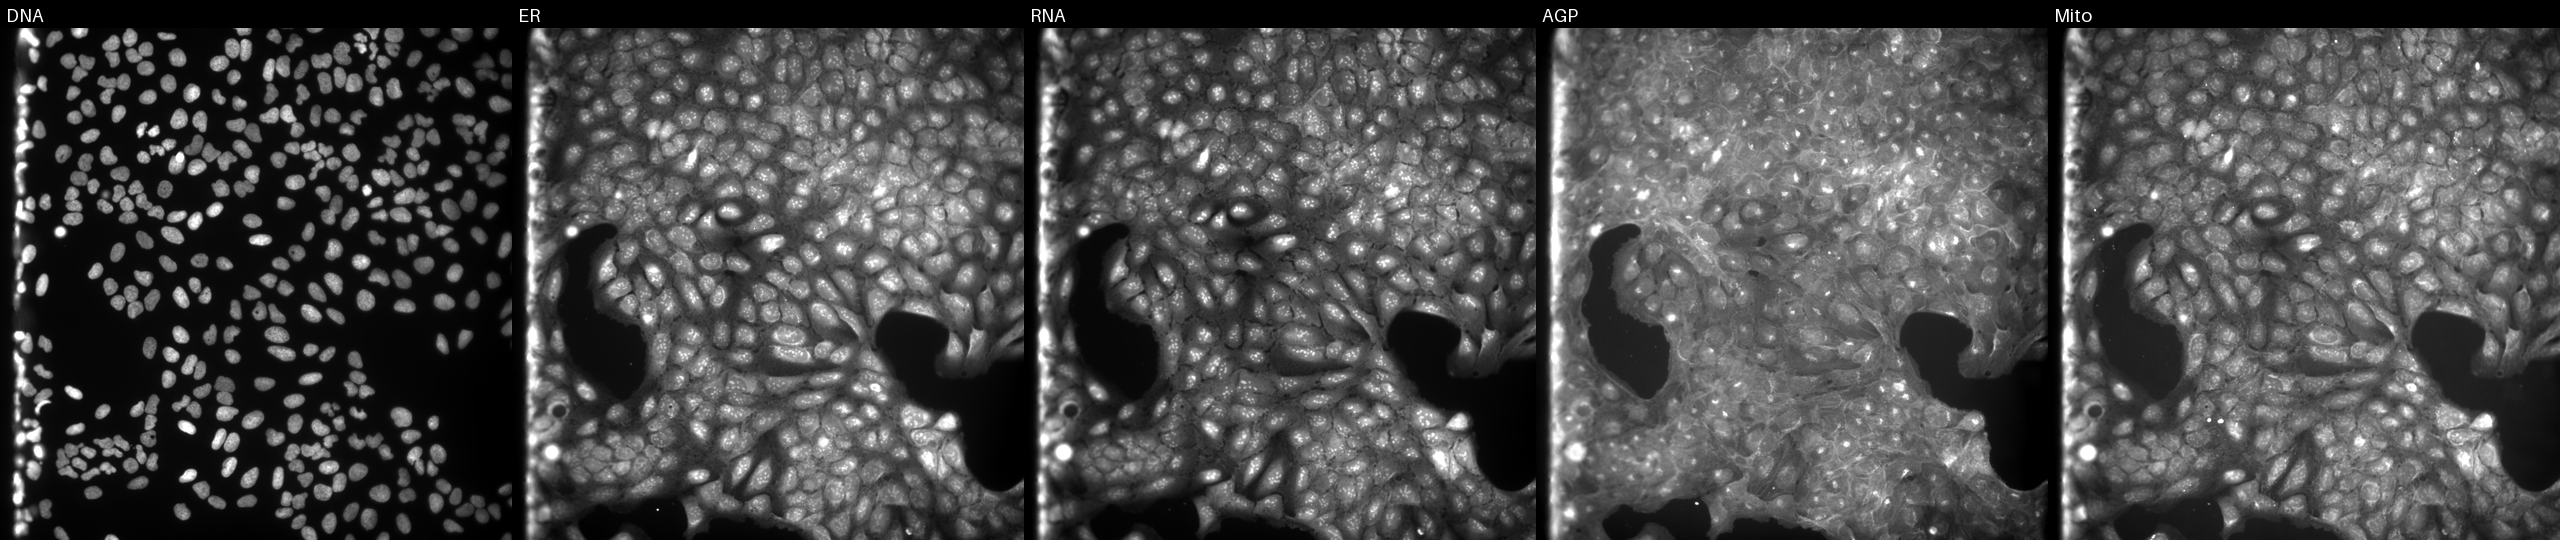
High-content fluorescence microscopy (Cell Painting). Cell line: U2OS. Perturbation: treated with DMSO vehicle only (negative control). From left to right: Hoechst 33342, concanavalin A, SYTO 14, phalloidin and WGA, MitoTracker.